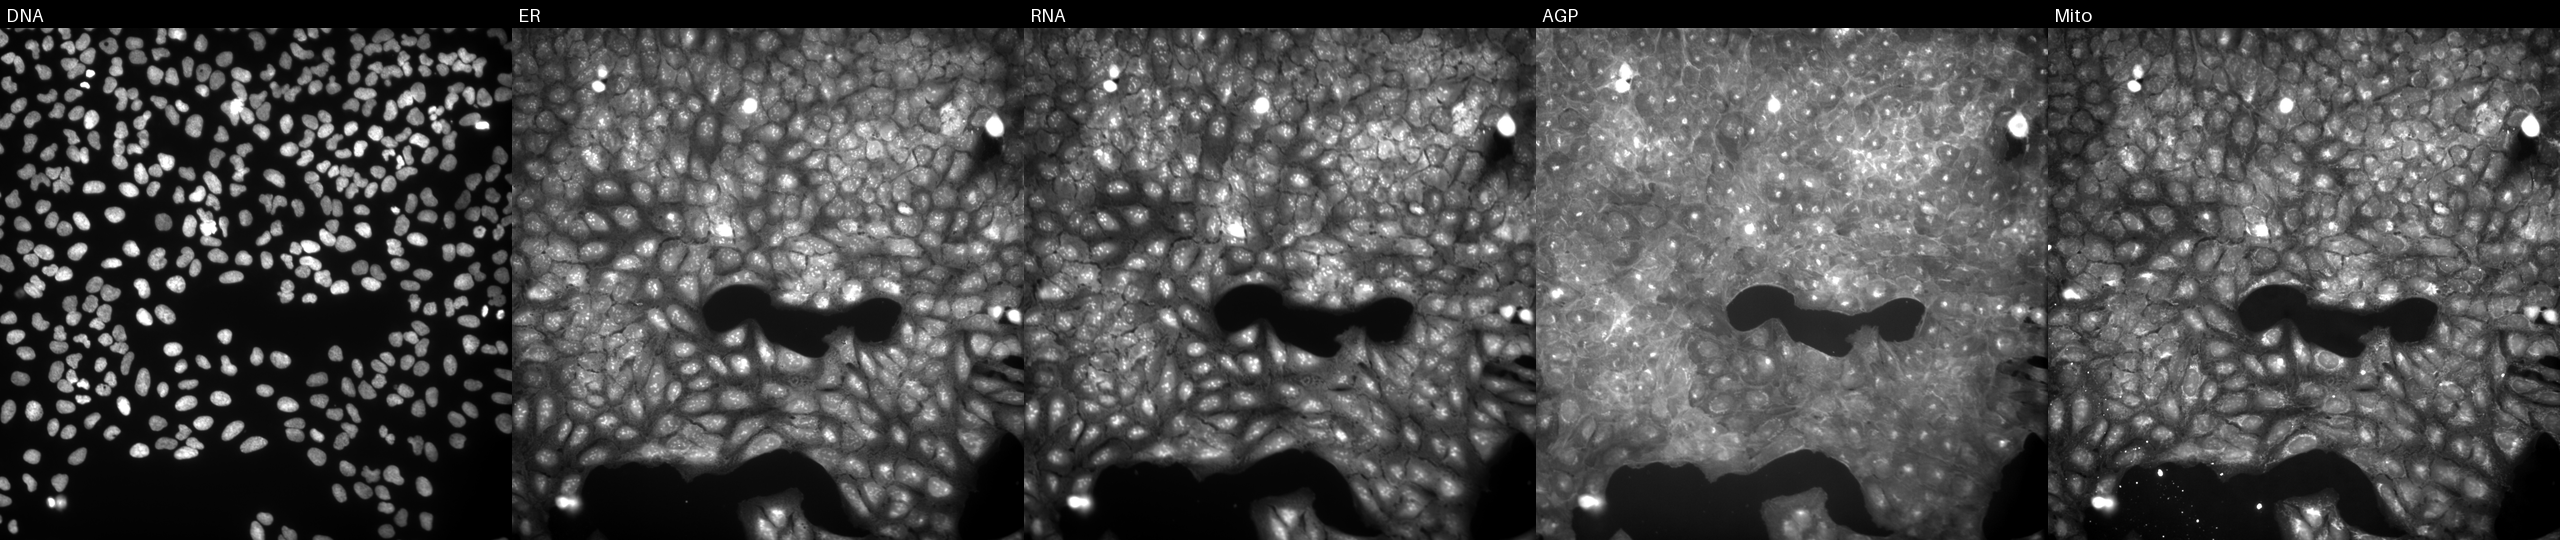
JUMP Cell Painting — COMPOUND plate. U2OS cells perturbed with a small-molecule compound. Channels (left→right): DNA, ER, RNA, AGP, and Mito.